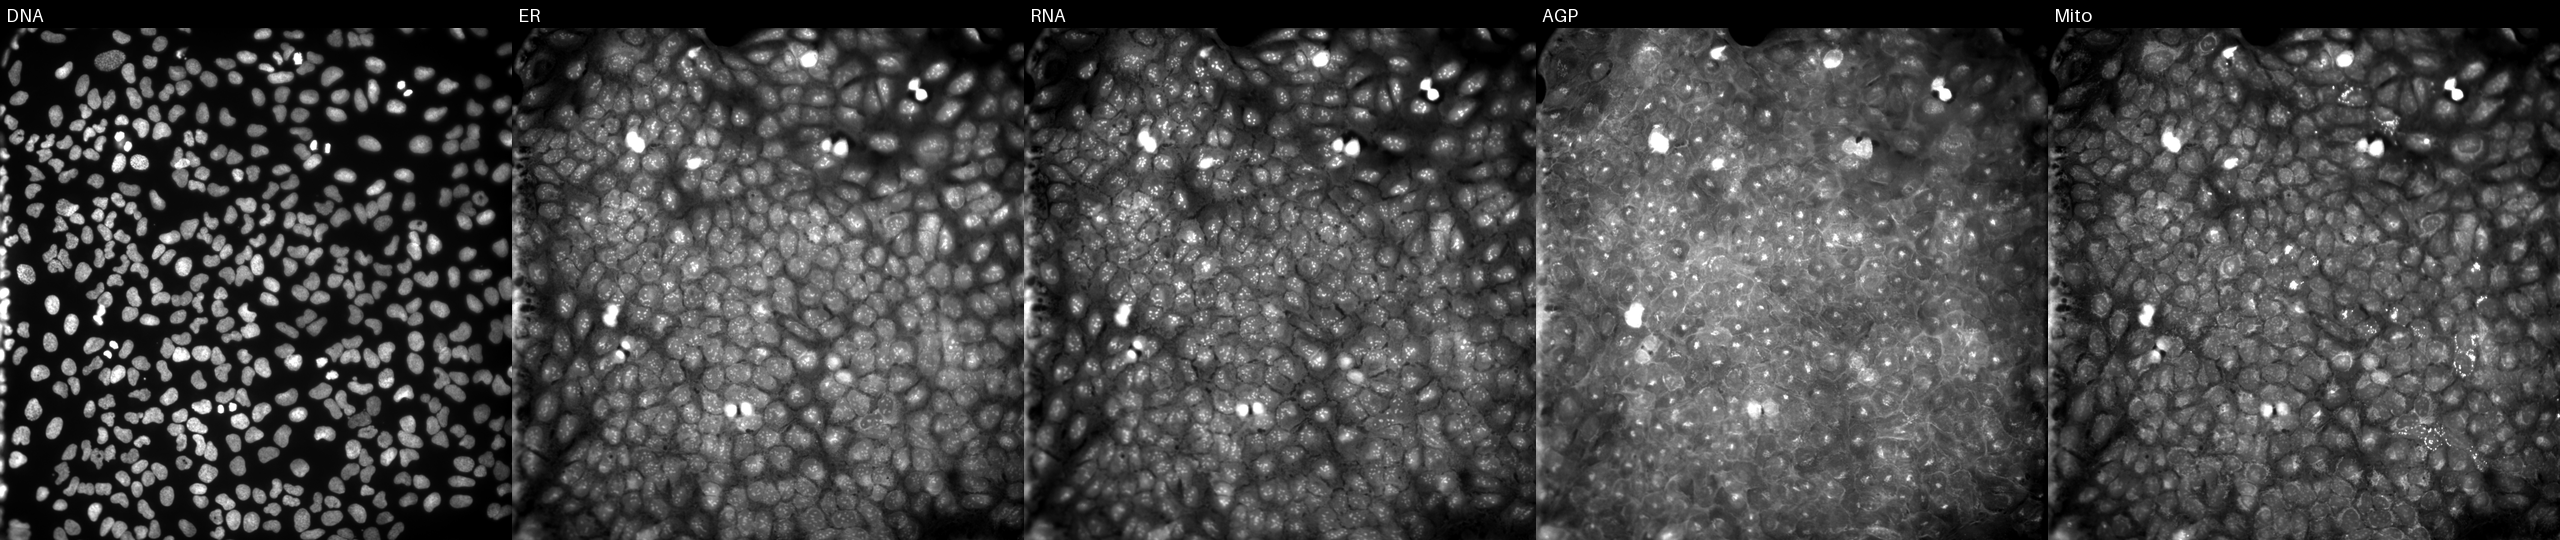
Five-channel Cell Painting image of U2OS cells exposed to a small-molecule compound (JUMP id JCP2022_079905). Panels show, left to right, DNA, ER, RNA, AGP, and Mito. Source 9, plate GR00003382, well AA08.